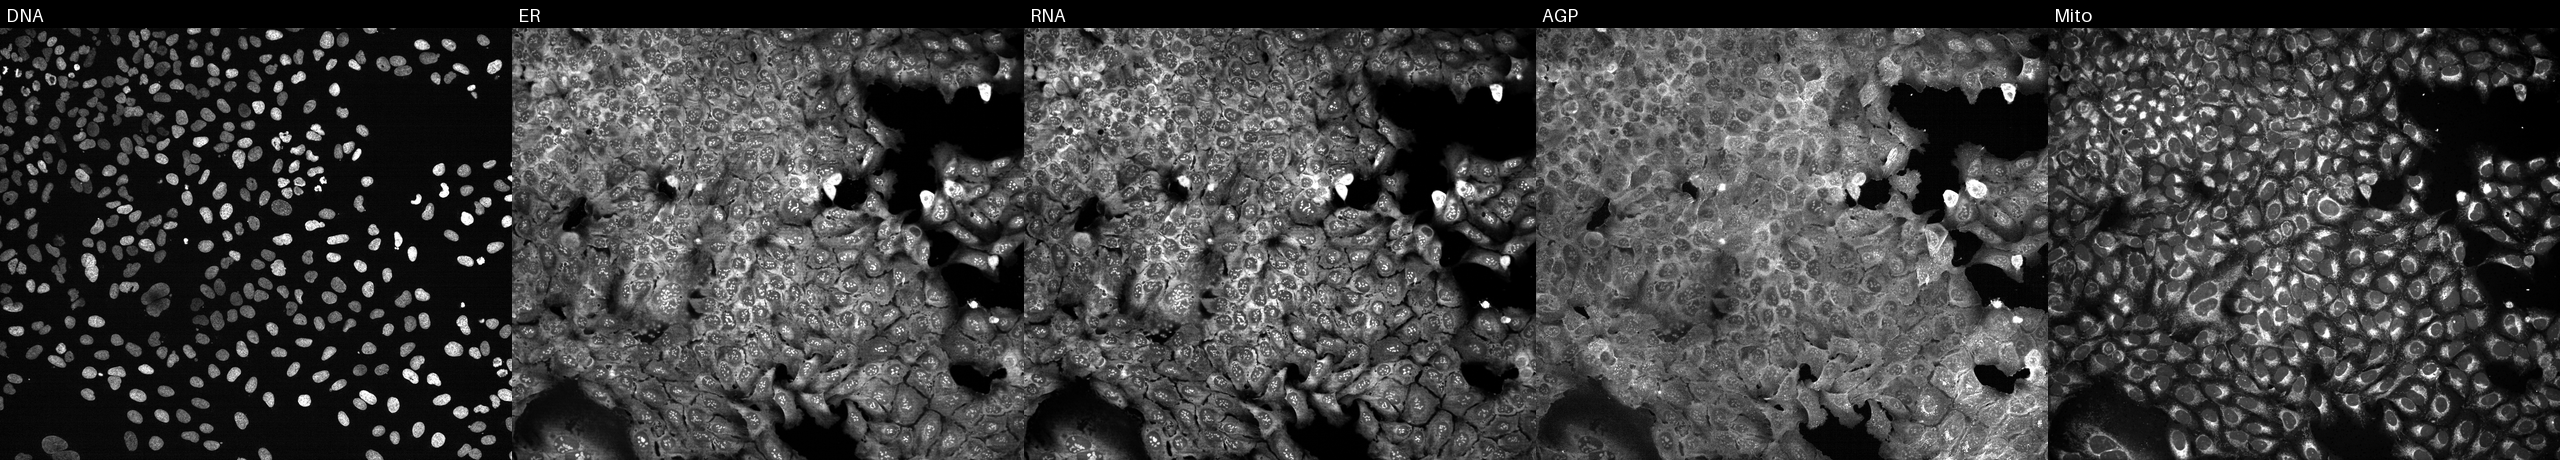
Five-channel Cell Painting image of U2OS cells following CRISPR knockout of SCD5 (JUMP id JCP2022_806198). From left to right: DNA (nuclei); ER (endoplasmic reticulum); RNA (nucleoli and cytoplasmic RNA); AGP (actin cytoskeleton, Golgi, and plasma membrane); Mito (mitochondria). Source 13, plate CP-CC9-R3-02, well K05.